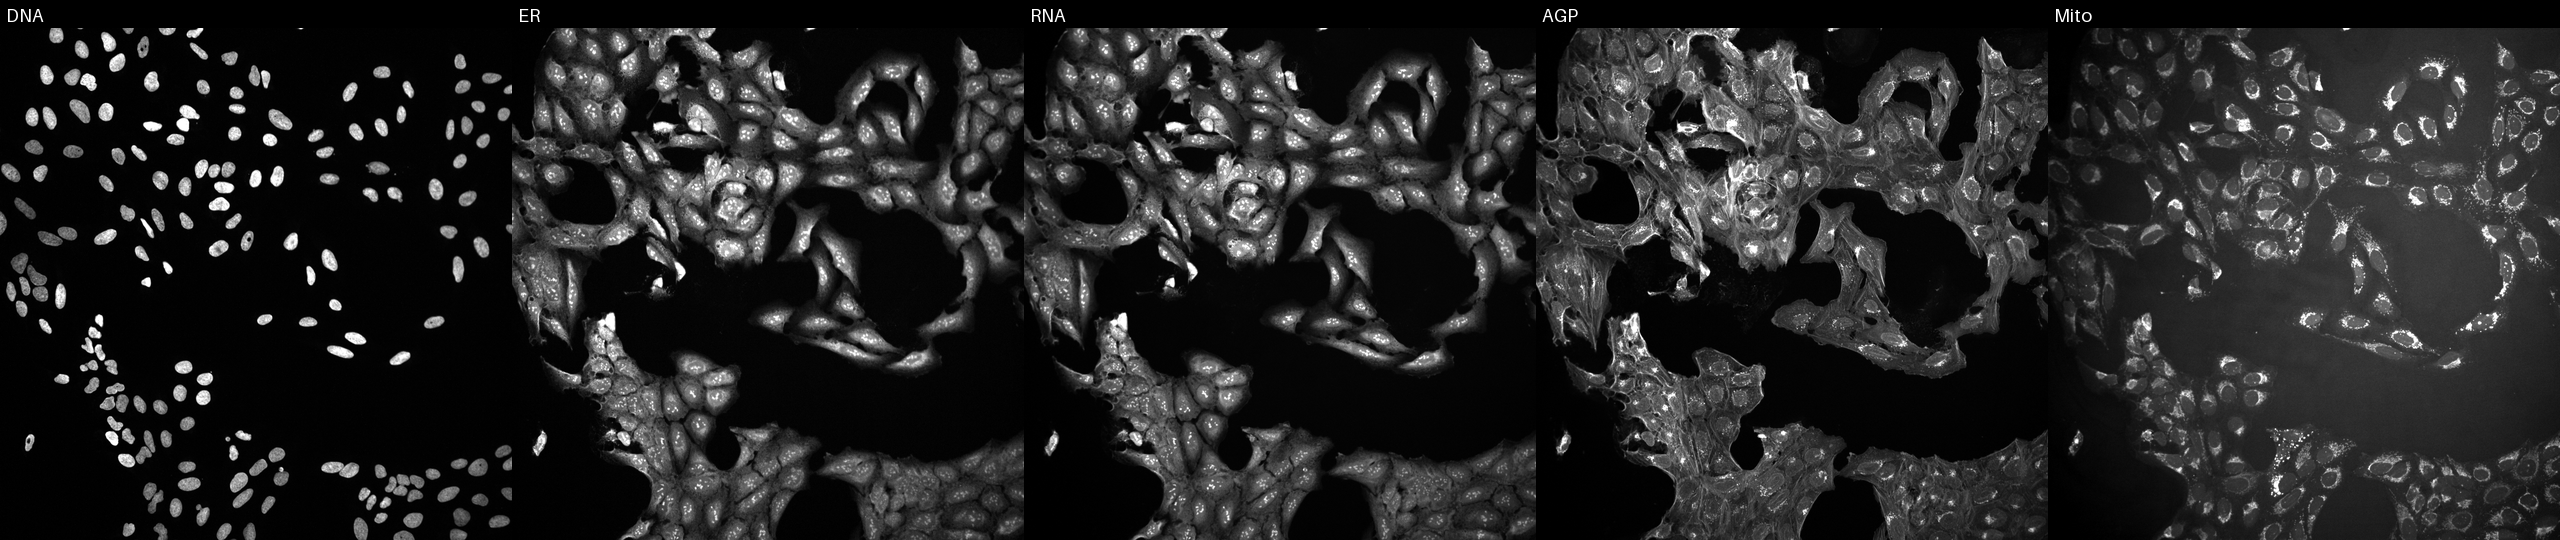
JUMP Cell Painting — COMPOUND plate. U2OS cells treated with a small-molecule compound (JUMP id JCP2022_012918). From left to right: DNA, ER, RNA, AGP, and Mito. Source 10, plate Dest210531-152149, well I14.